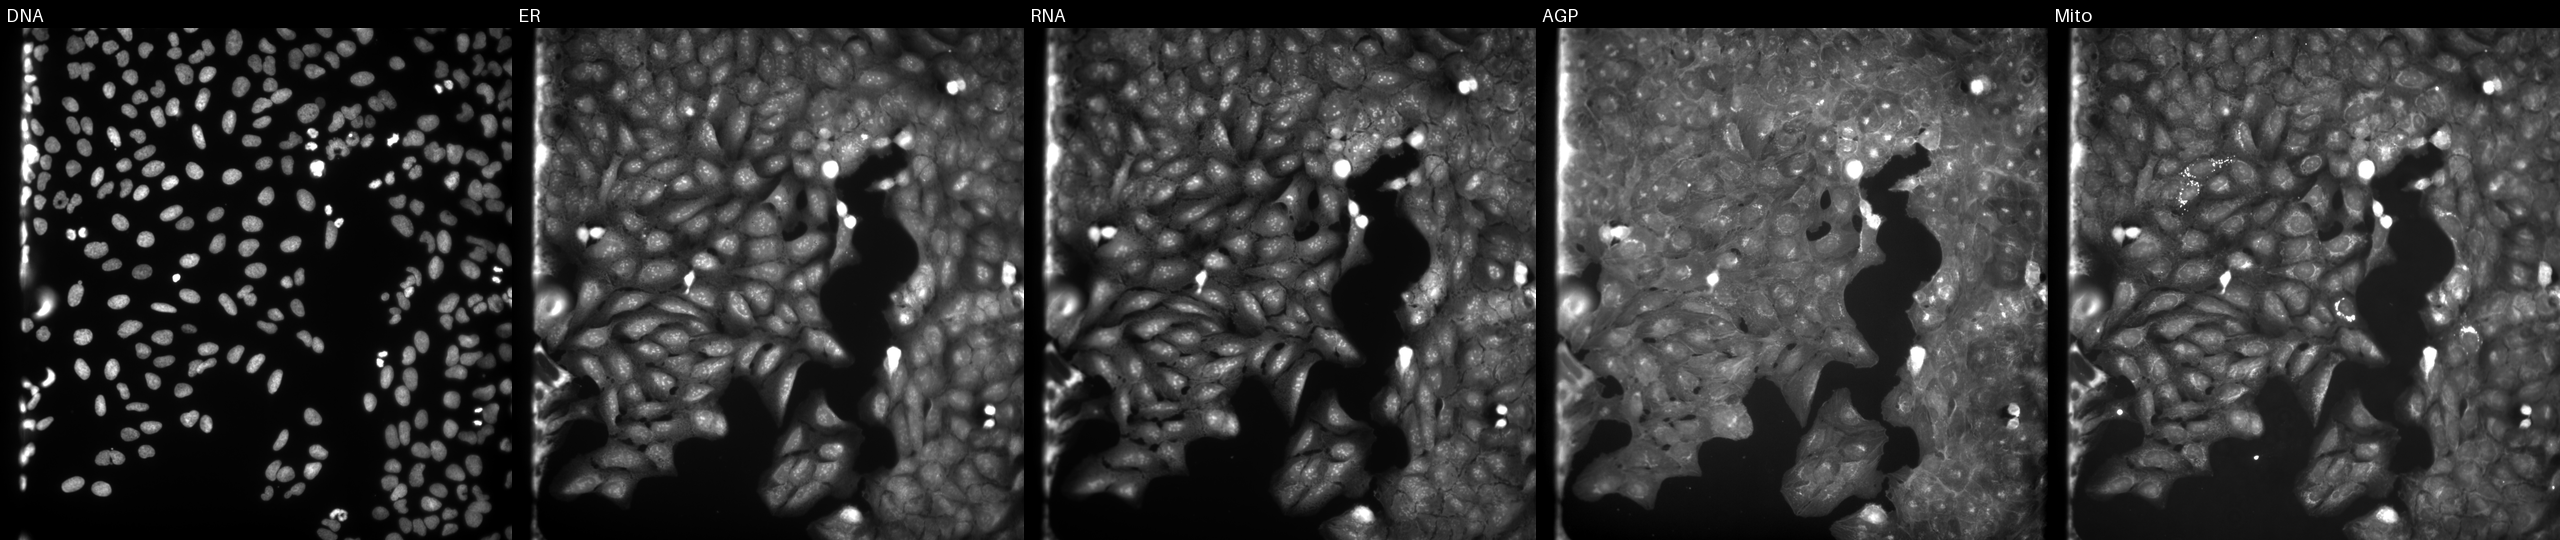
Five-channel Cell Painting image of U2OS cells treated with a small-molecule compound (InChIKey RIFHXYXVPIYGFK-UHFFFAOYSA-N). Channels (left→right): DNA, ER, RNA, AGP, and Mito.